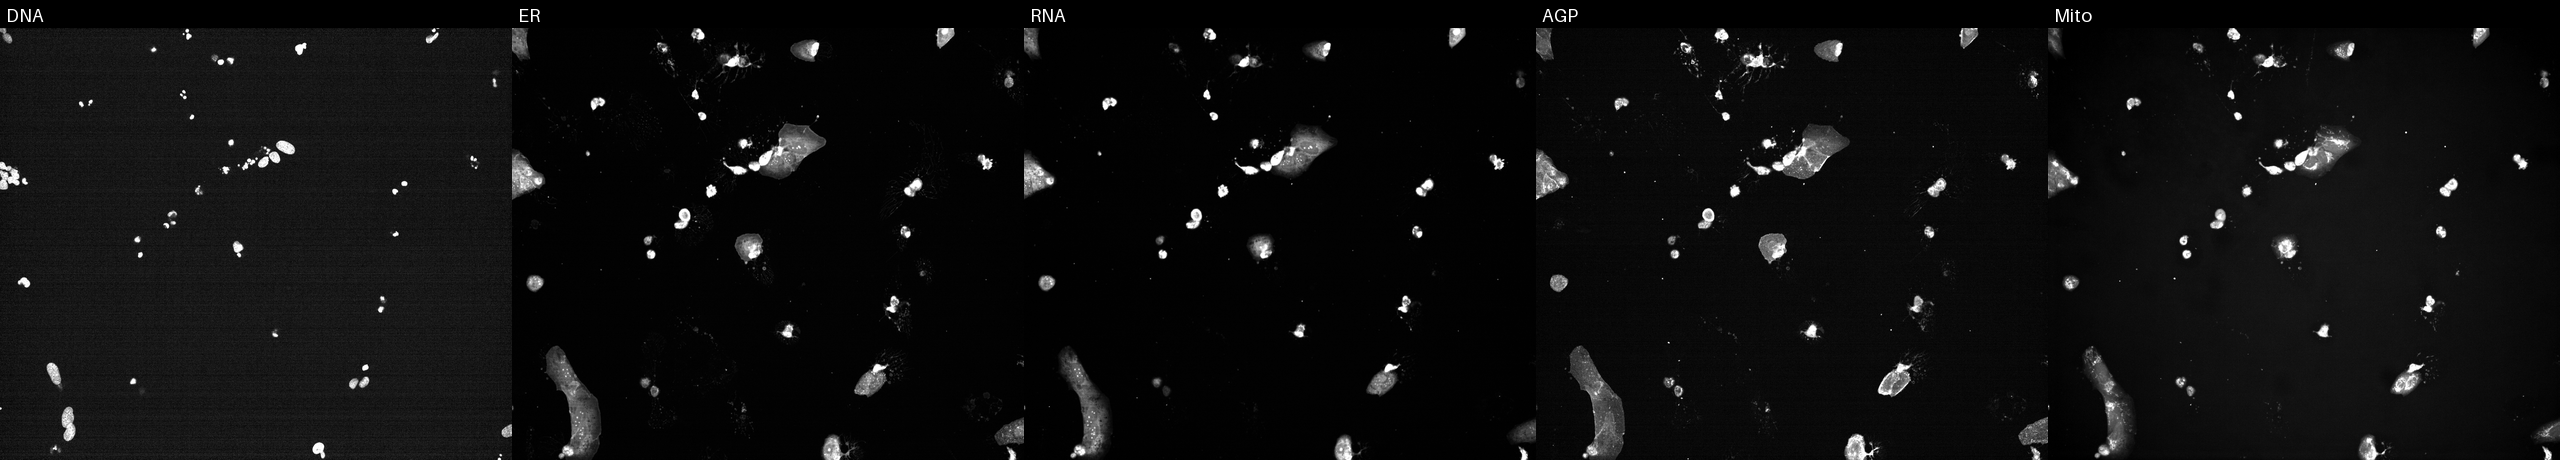
The five panels, left to right, show DNA (nuclei); ER (endoplasmic reticulum); RNA (nucleoli and cytoplasmic RNA); AGP (actin cytoskeleton, Golgi, and plasma membrane); Mito (mitochondria). U2OS osteosarcoma cells perturbed with a small-molecule compound. Cell Painting assay, JUMP-CP dataset.